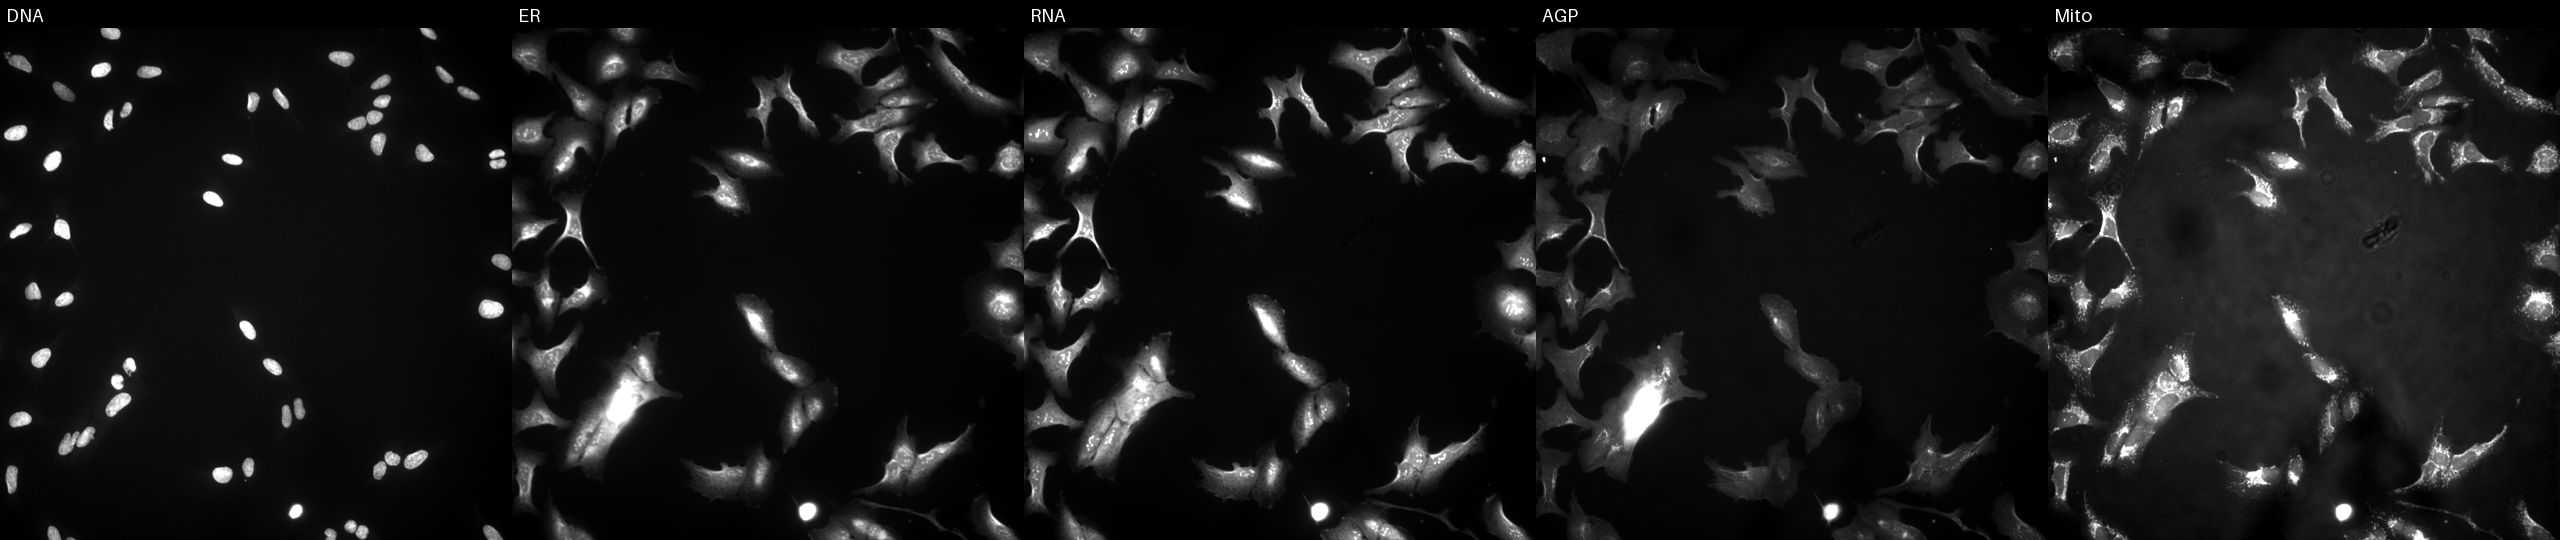
U2OS cells, Cell Painting assay, overexpressing SLC29A1 via ORF transduction (JUMP id JCP2022_900472). The five panels, left to right, show DNA (nuclei); ER (endoplasmic reticulum); RNA (nucleoli and cytoplasmic RNA); AGP (actin cytoskeleton, Golgi, and plasma membrane); Mito (mitochondria). Each panel is percentile-stretched 16-bit fluorescence.